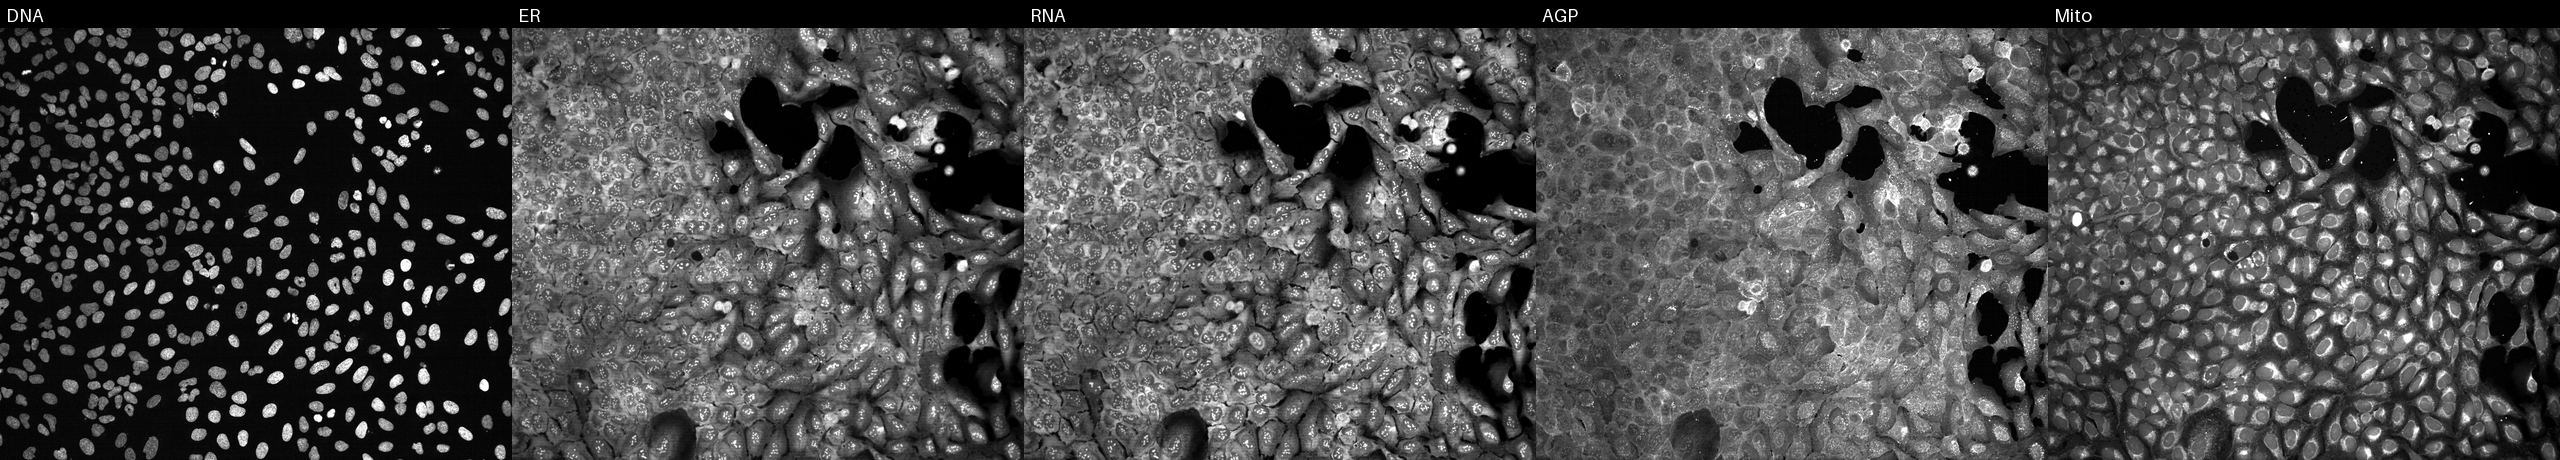
High-content fluorescence microscopy (Cell Painting). Cell line: U2OS. Perturbation: CRISPR-edited to disrupt AANAT (JUMP id JCP2022_800011). Panels show, left to right, Hoechst 33342, concanavalin A, SYTO 14, phalloidin and WGA, MitoTracker.